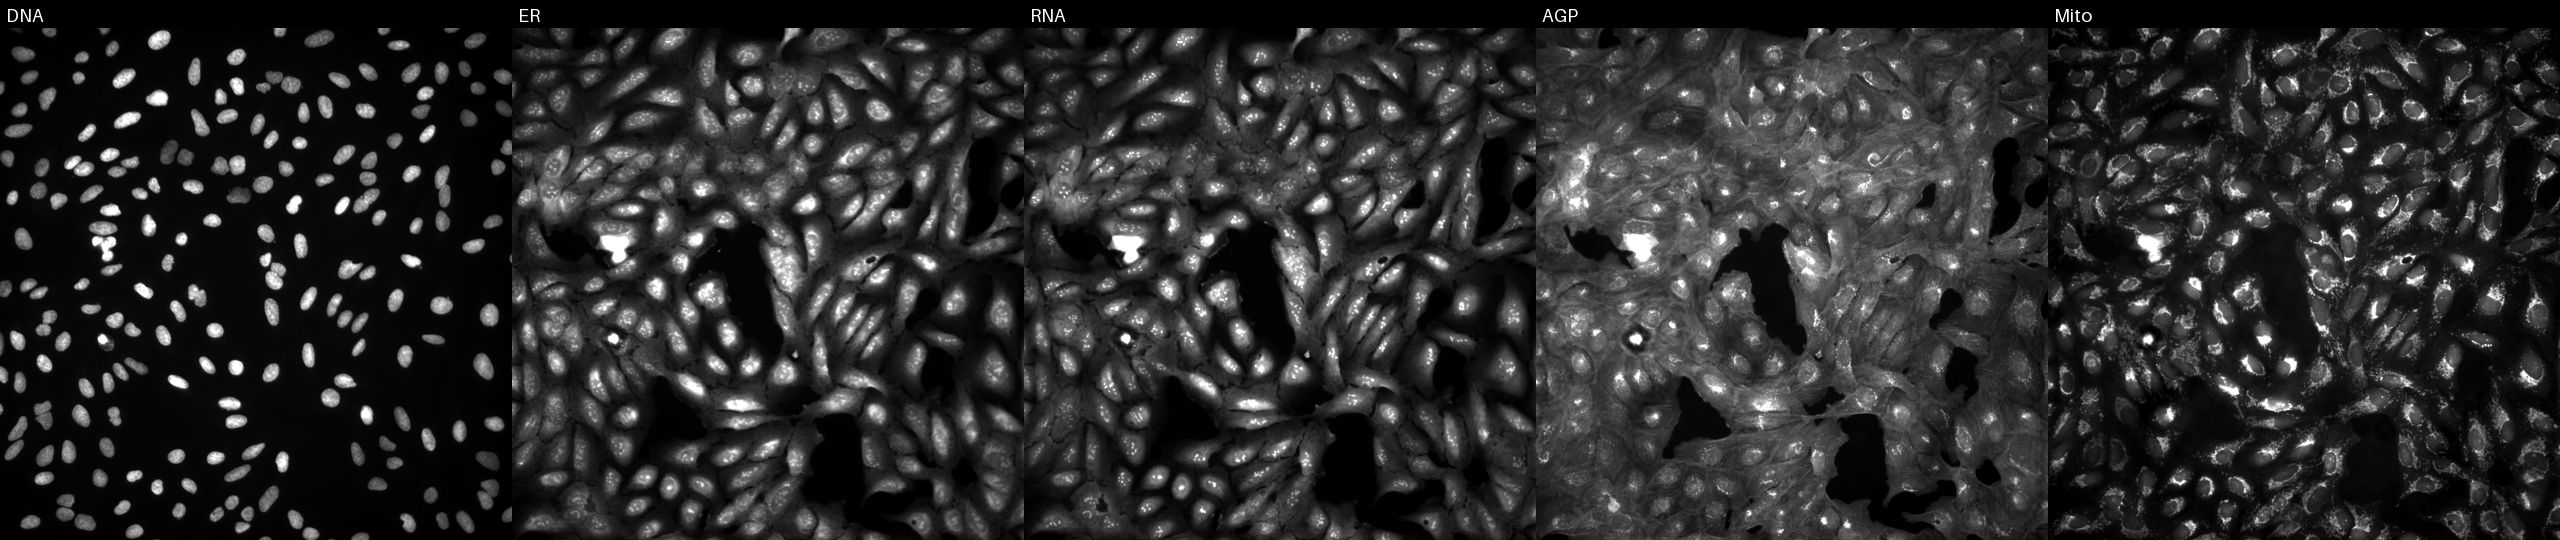
U2OS cells, Cell Painting assay, in an empty control well (no perturbation) (JUMP id JCP2022_999999). From left to right: Hoechst 33342, concanavalin A, SYTO 14, phalloidin and WGA, MitoTracker. Each panel is percentile-stretched 16-bit fluorescence. Source 4, plate BR00123946, well P17.